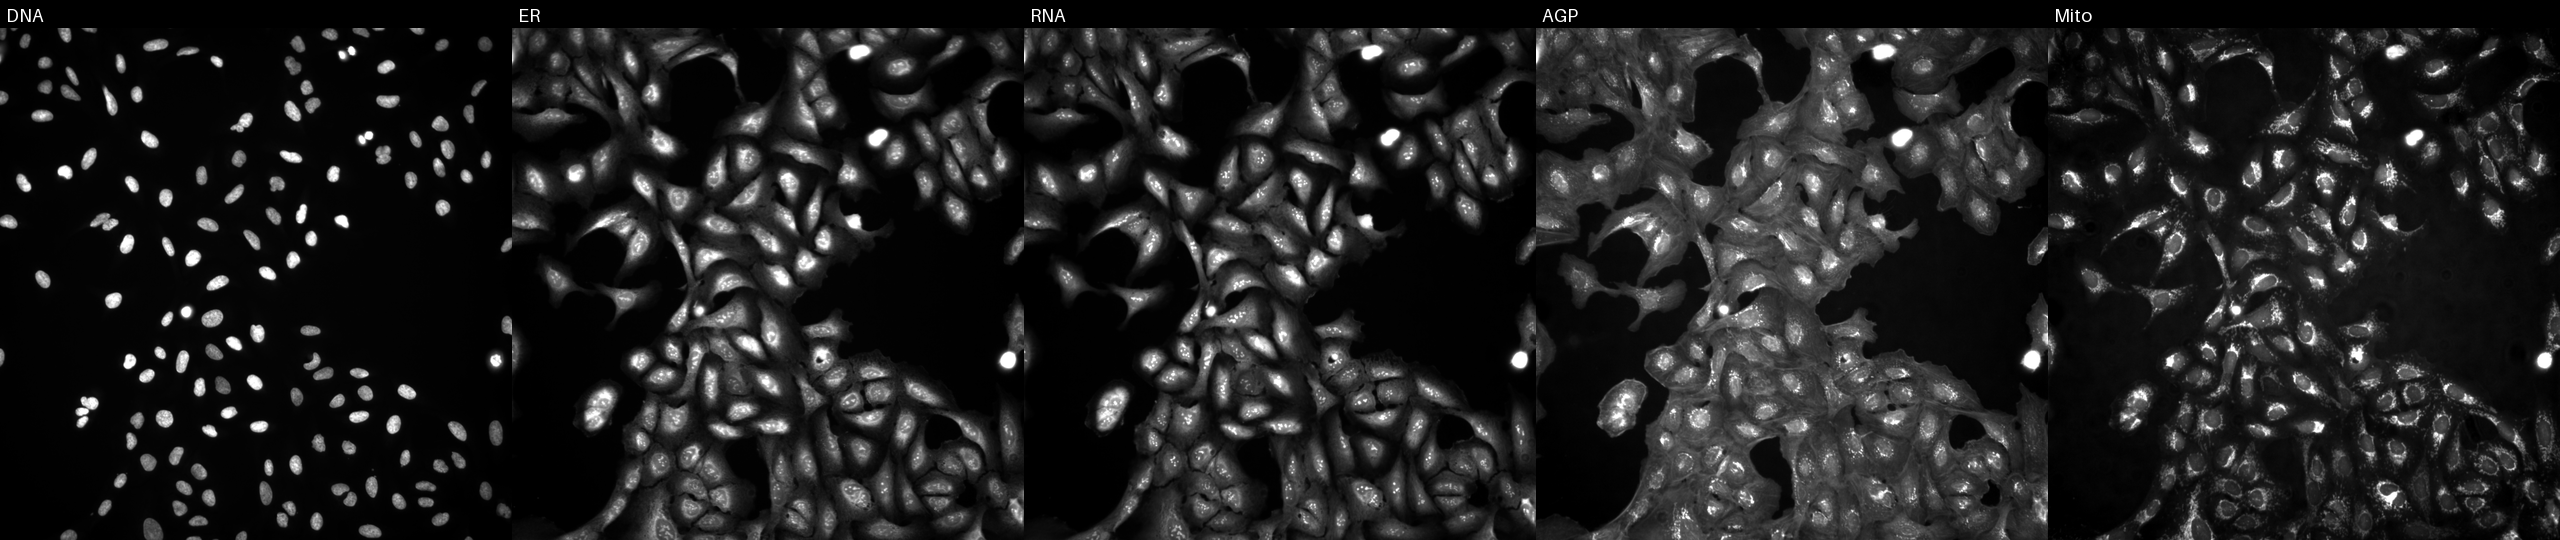
JUMP Cell Painting — ORF plate. U2OS cells untreated (empty-well control). Panels show, left to right, DNA (nuclei); ER (endoplasmic reticulum); RNA (nucleoli and cytoplasmic RNA); AGP (actin cytoskeleton, Golgi, and plasma membrane); Mito (mitochondria).